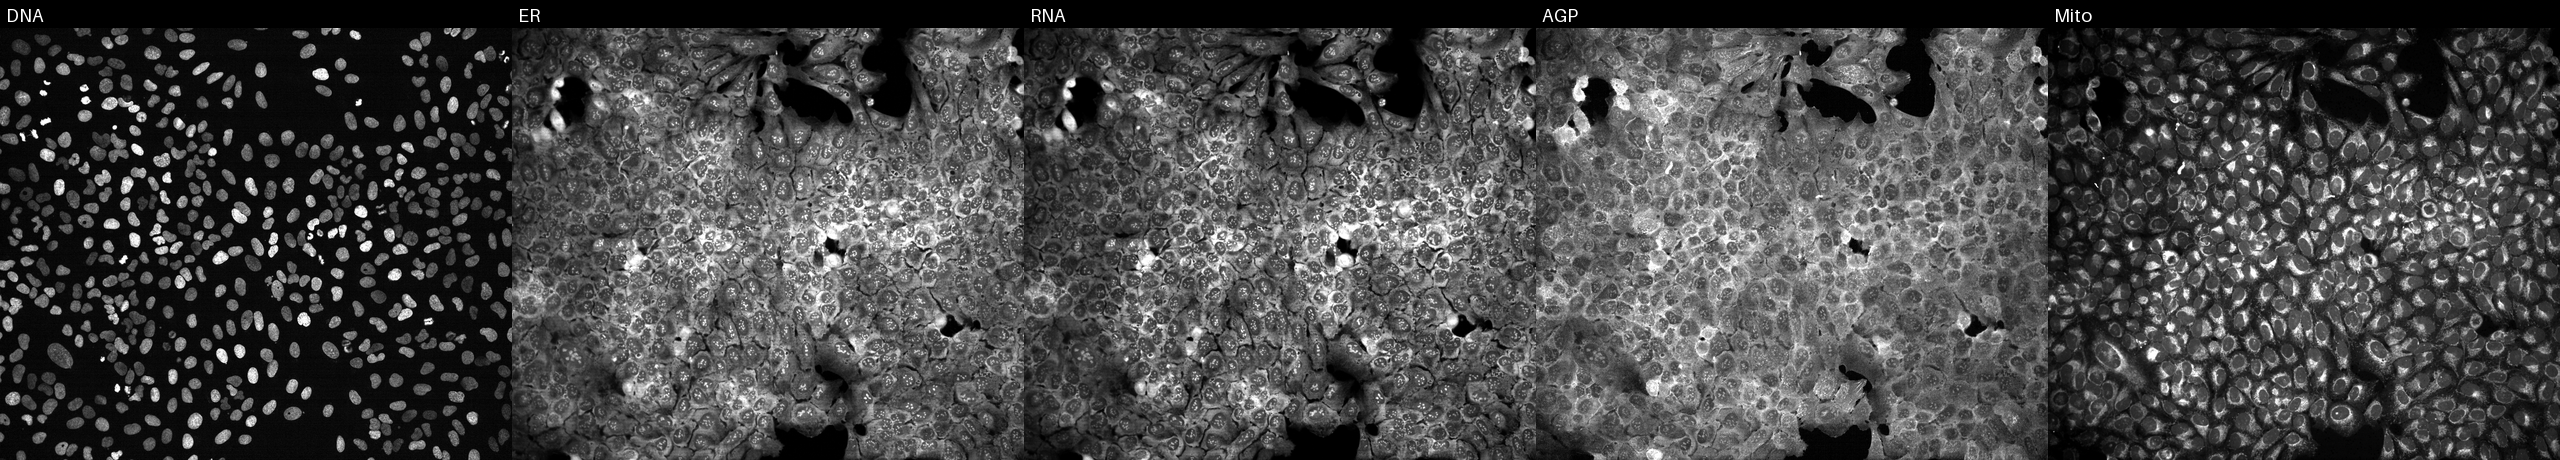
This image strip shows the five Cell Painting channels for a single field of U2OS cells with IL1RAPL1 knocked out by CRISPR (JUMP id JCP2022_803380). From left to right: Hoechst 33342, concanavalin A, SYTO 14, phalloidin and WGA, MitoTracker.